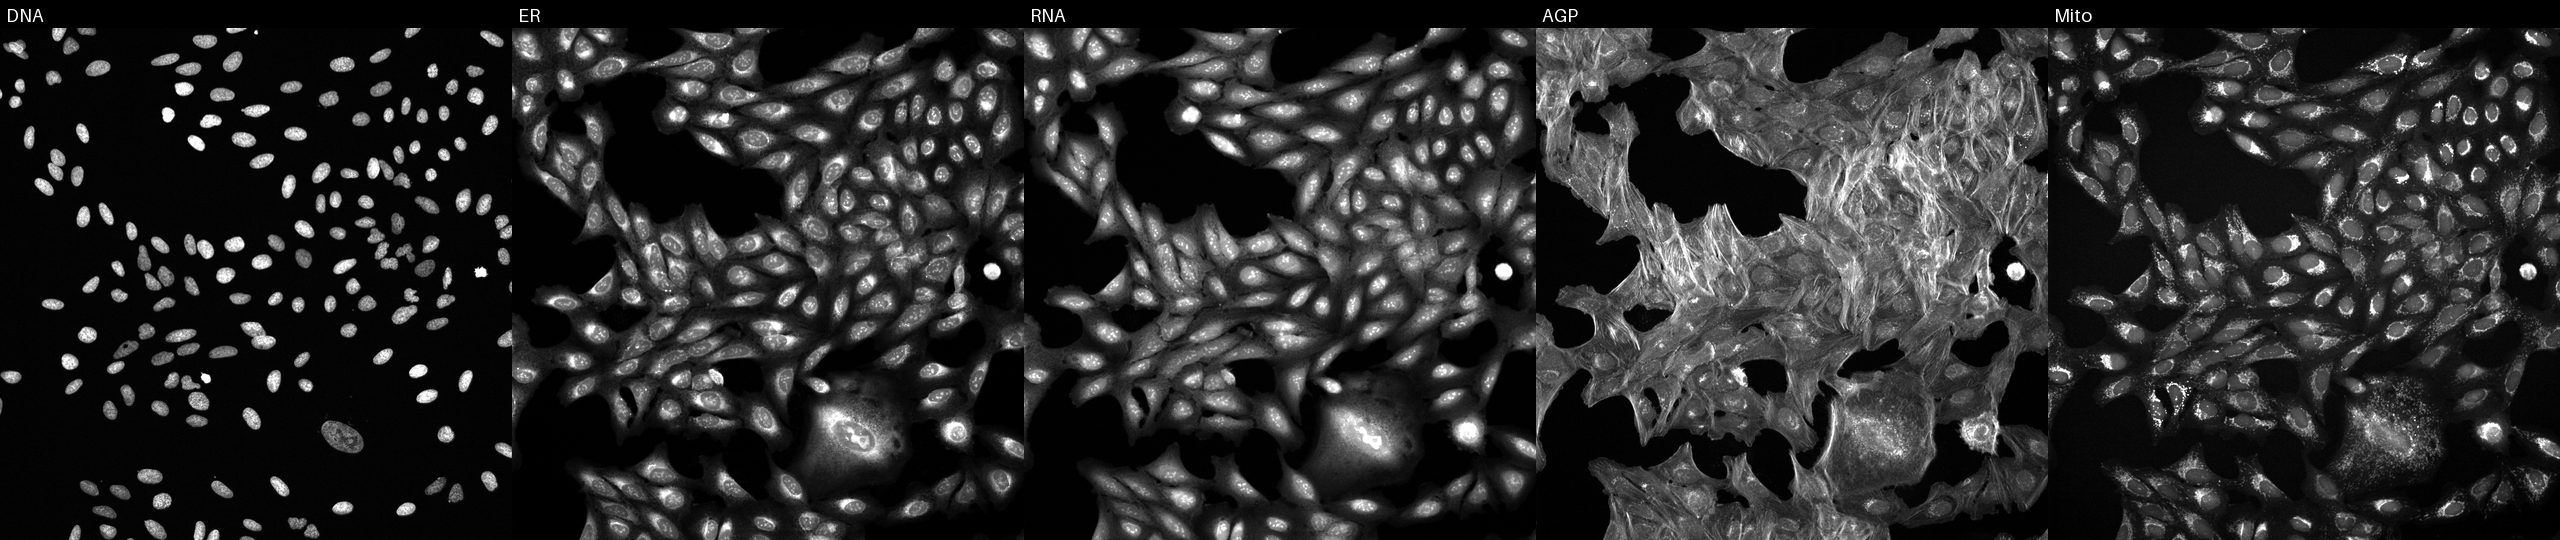
This image strip shows the five Cell Painting channels for a single field of U2OS cells exposed to a small-molecule compound (InChIKey BPCRUQODPHDYOR-UHFFFAOYSA-N) (JUMP id JCP2022_007756). Channels (left→right): Hoechst 33342, concanavalin A, SYTO 14, phalloidin and WGA, MitoTracker.